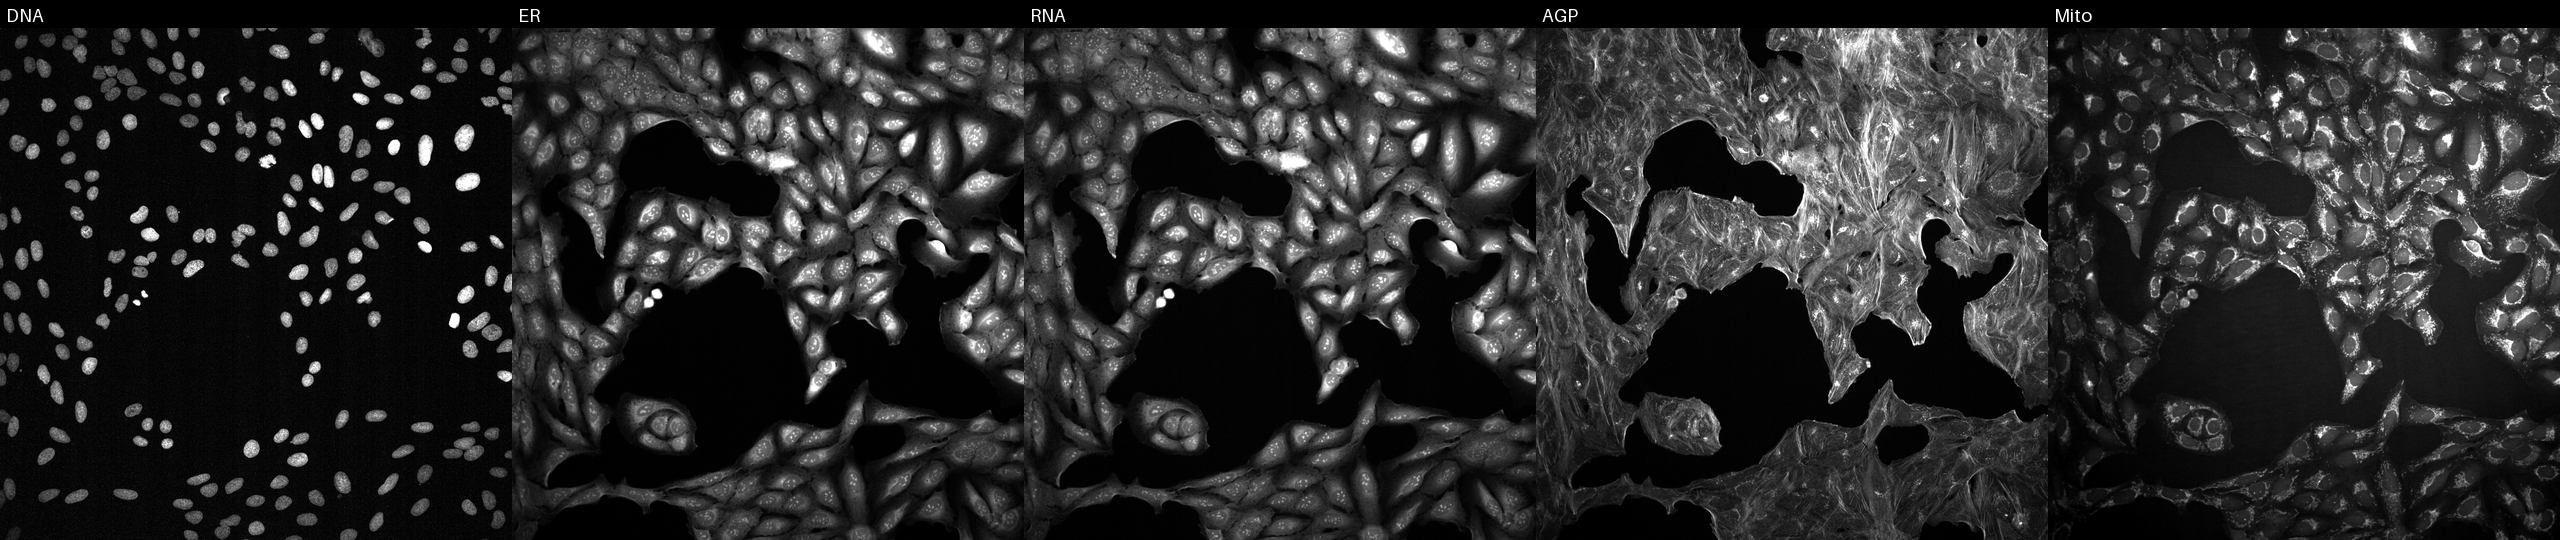
JUMP Cell Painting — TARGET2 plate. U2OS cells exposed to DMSO alone as a negative control. From left to right: DNA, ER, RNA, AGP, and Mito.